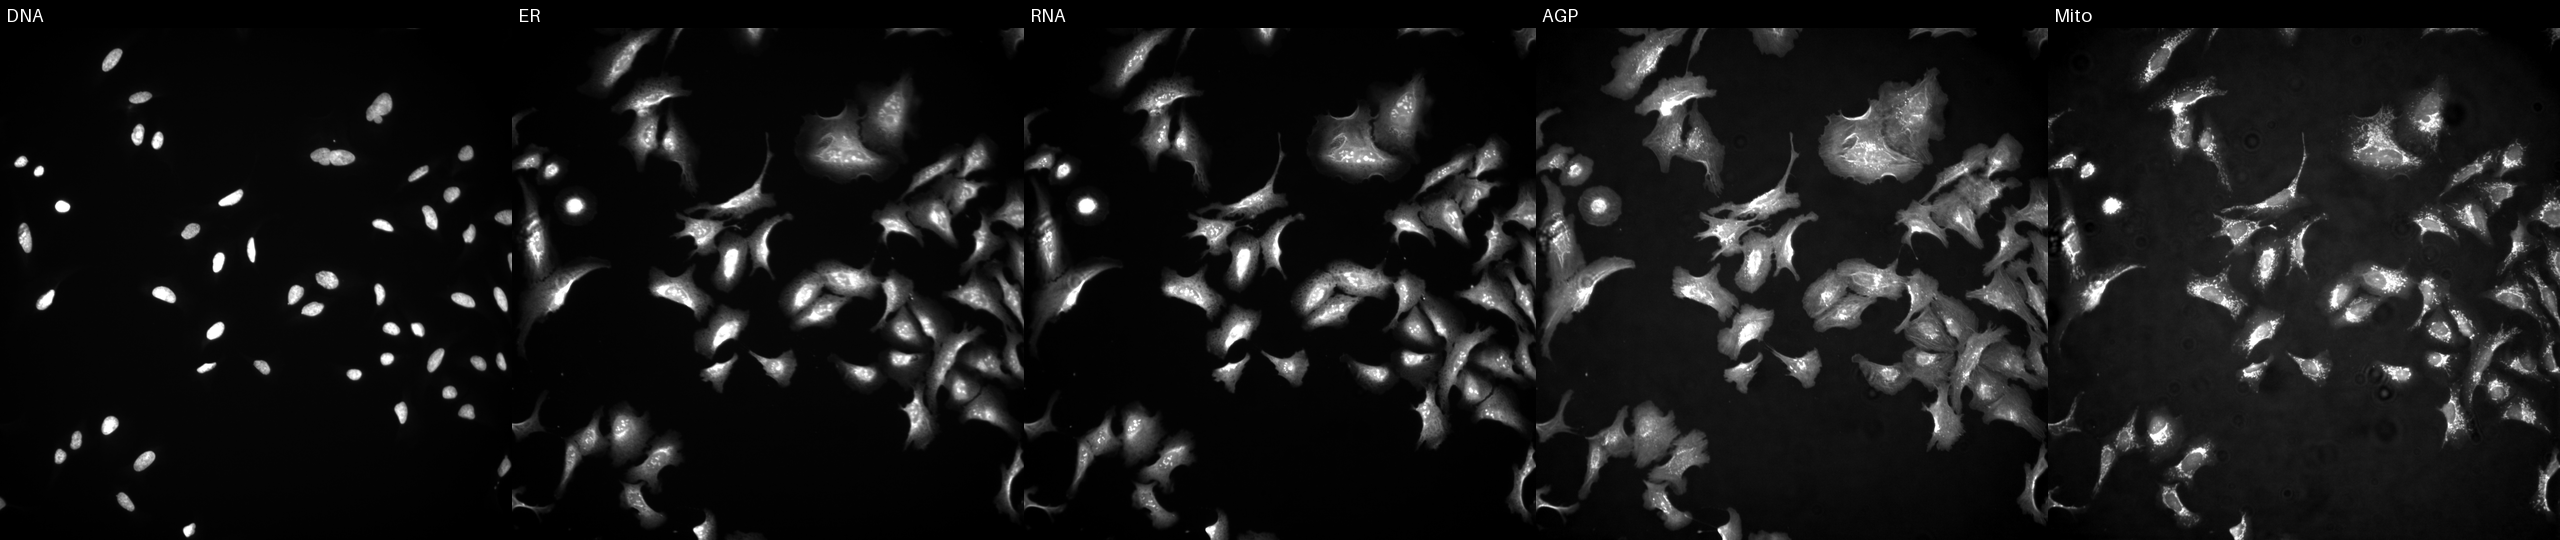
Five-channel Cell Painting image of U2OS cells transduced with an ORF construct for SMIM12. Panels show, left to right, Hoechst 33342, concanavalin A, SYTO 14, phalloidin and WGA, MitoTracker. Source 4, plate BR00124787, well E19.